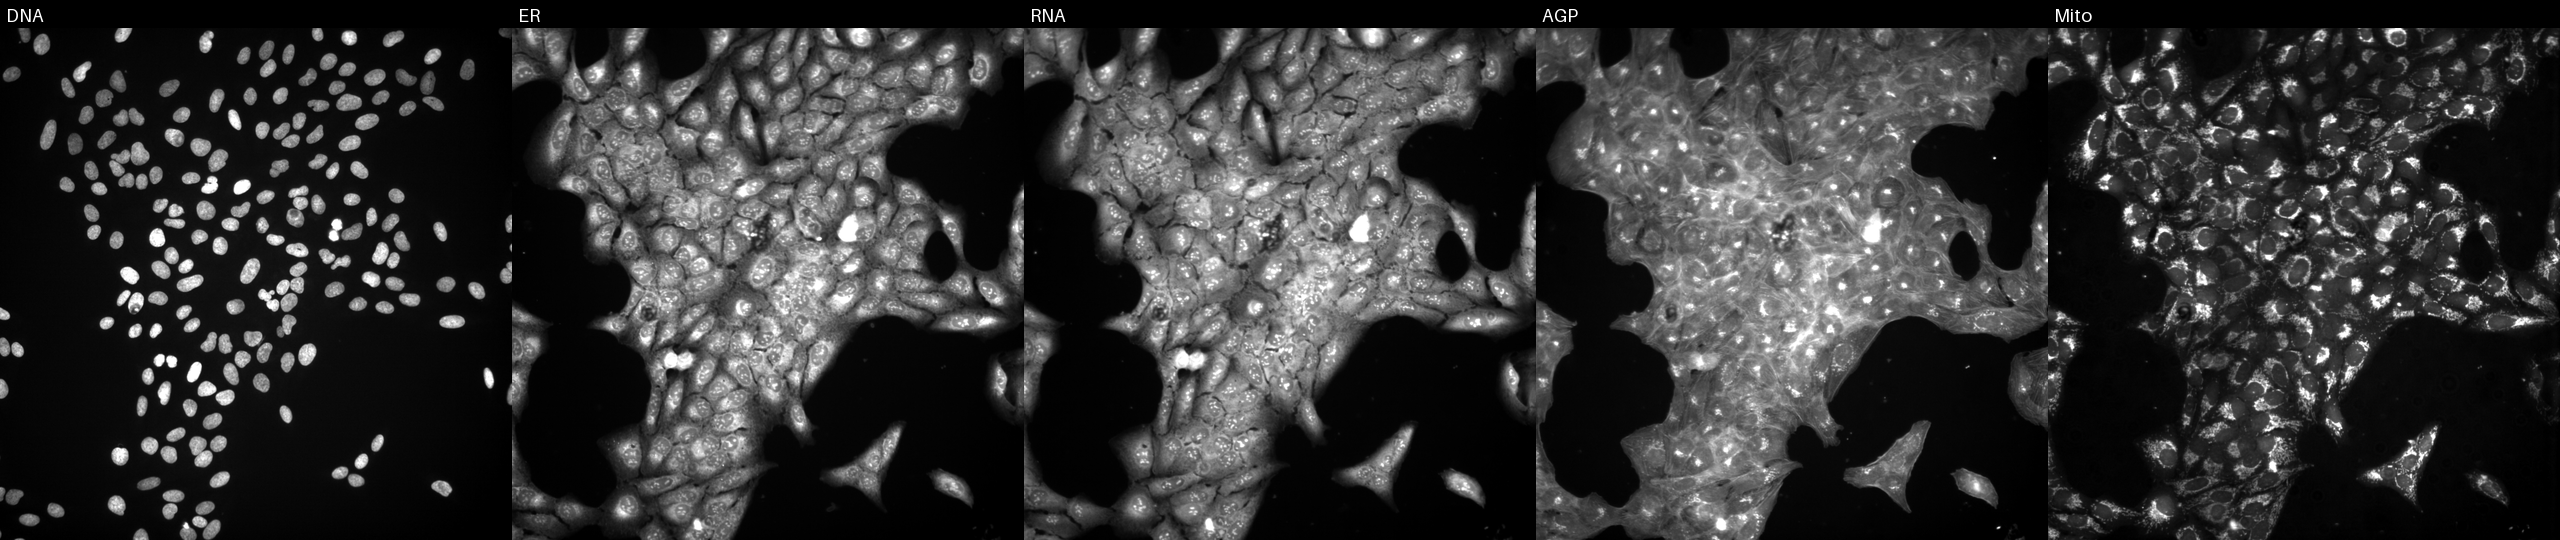
JUMP Cell Painting — COMPOUND plate. U2OS cells treated with a small-molecule compound (InChIKey YVKZZKOGSXBRKJ-UHFFFAOYSA-N) (JUMP id JCP2022_111106). Channels (left→right): Hoechst 33342, concanavalin A, SYTO 14, phalloidin and WGA, MitoTracker. Source 3, plate BR5867a3, well C09.